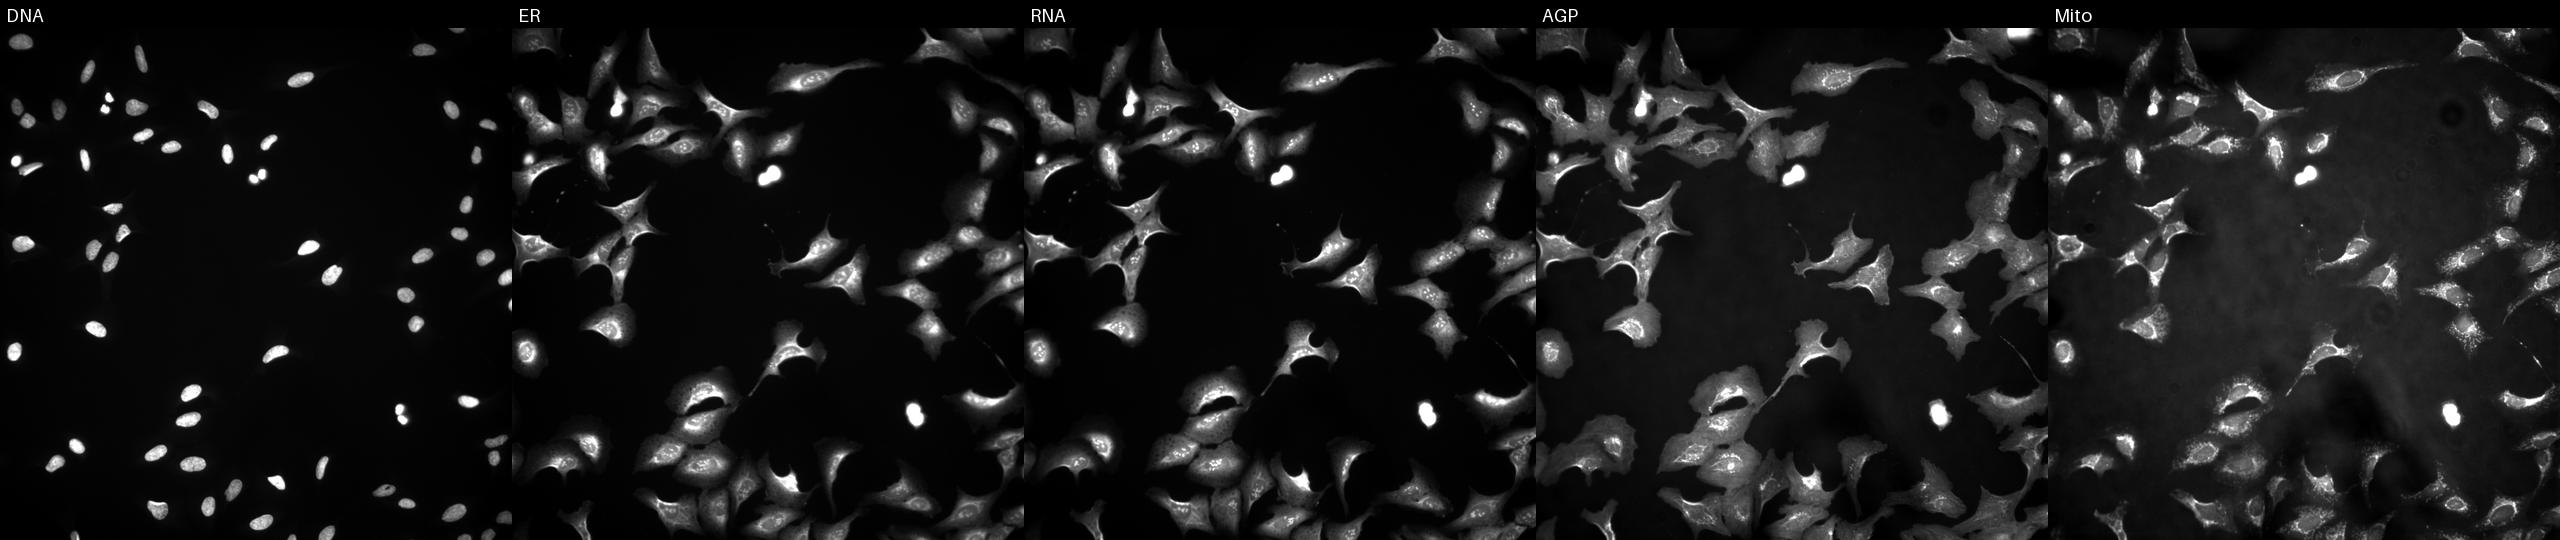
Five-channel Cell Painting image of U2OS cells untreated (empty-well control) (JUMP id JCP2022_999999). The five panels, left to right, show DNA, ER, RNA, AGP, and Mito.